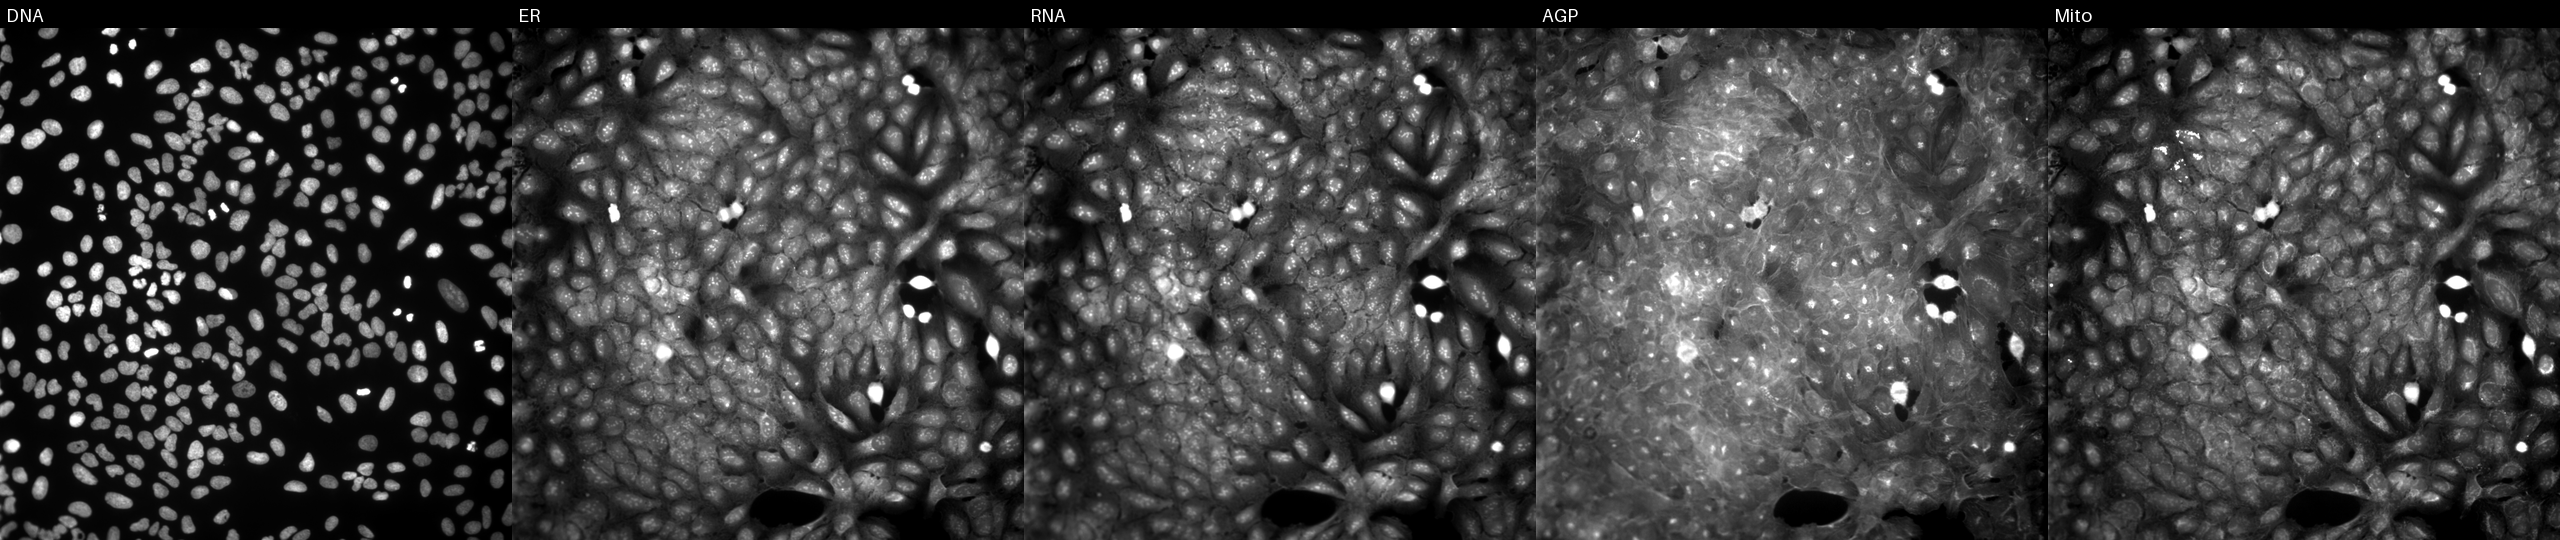
High-content fluorescence microscopy (Cell Painting). Cell line: U2OS. Perturbation: exposed to a small-molecule compound. The five panels, left to right, show DNA (nuclei); ER (endoplasmic reticulum); RNA (nucleoli and cytoplasmic RNA); AGP (actin cytoskeleton, Golgi, and plasma membrane); Mito (mitochondria).